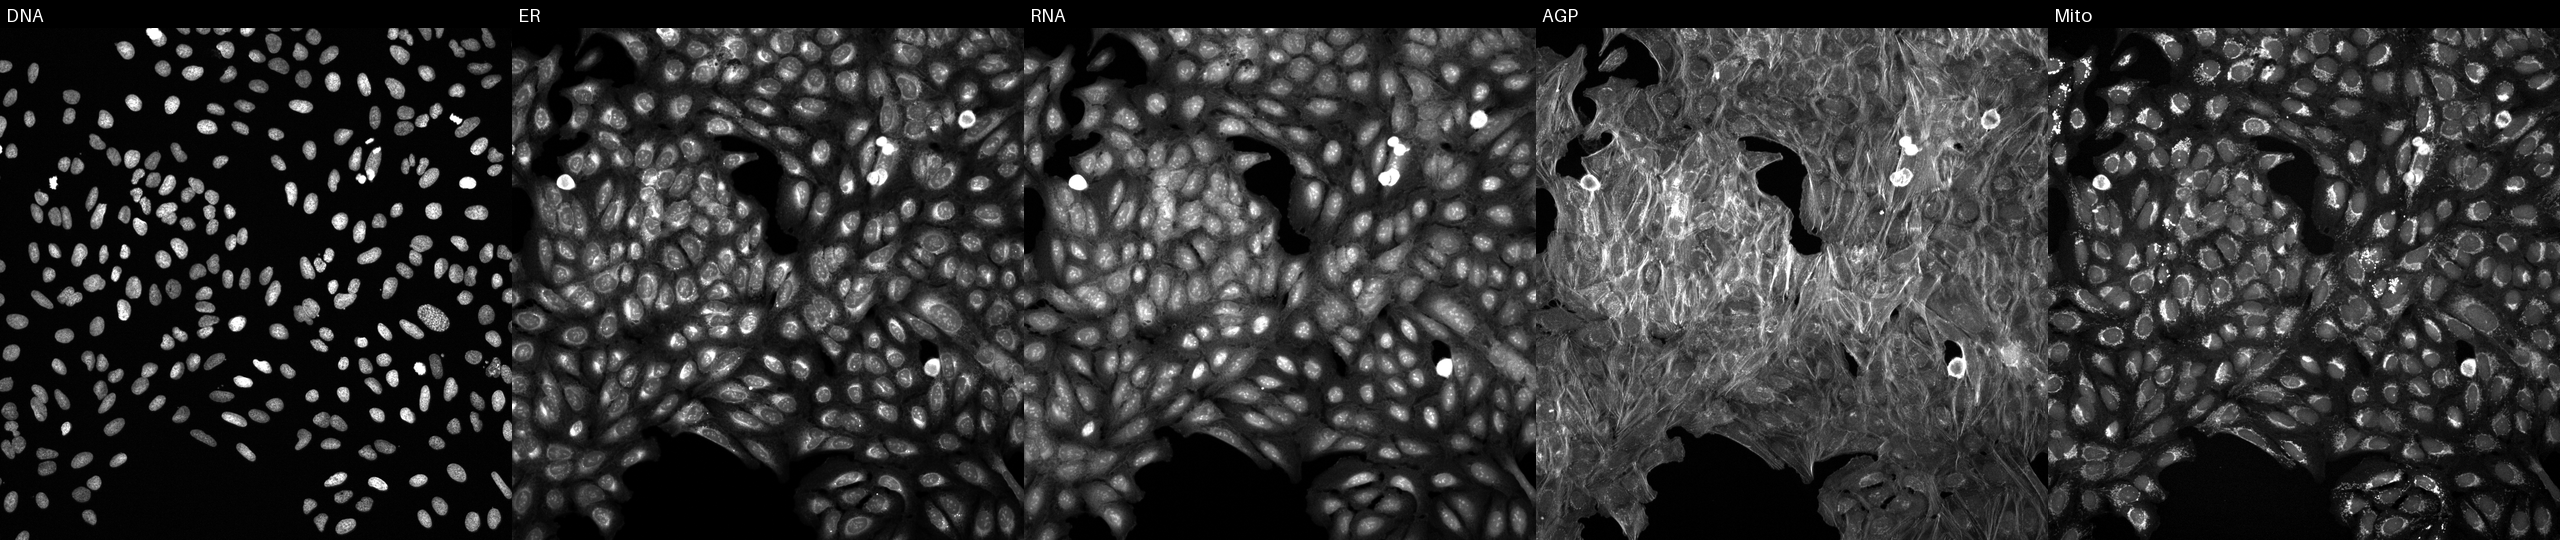
High-content fluorescence microscopy (Cell Painting). Cell line: U2OS. Perturbation: treated with a small-molecule compound (JUMP id JCP2022_046239). The five panels, left to right, show DNA, ER, RNA, AGP, and Mito. Source 6, plate 110000294901, well G13.